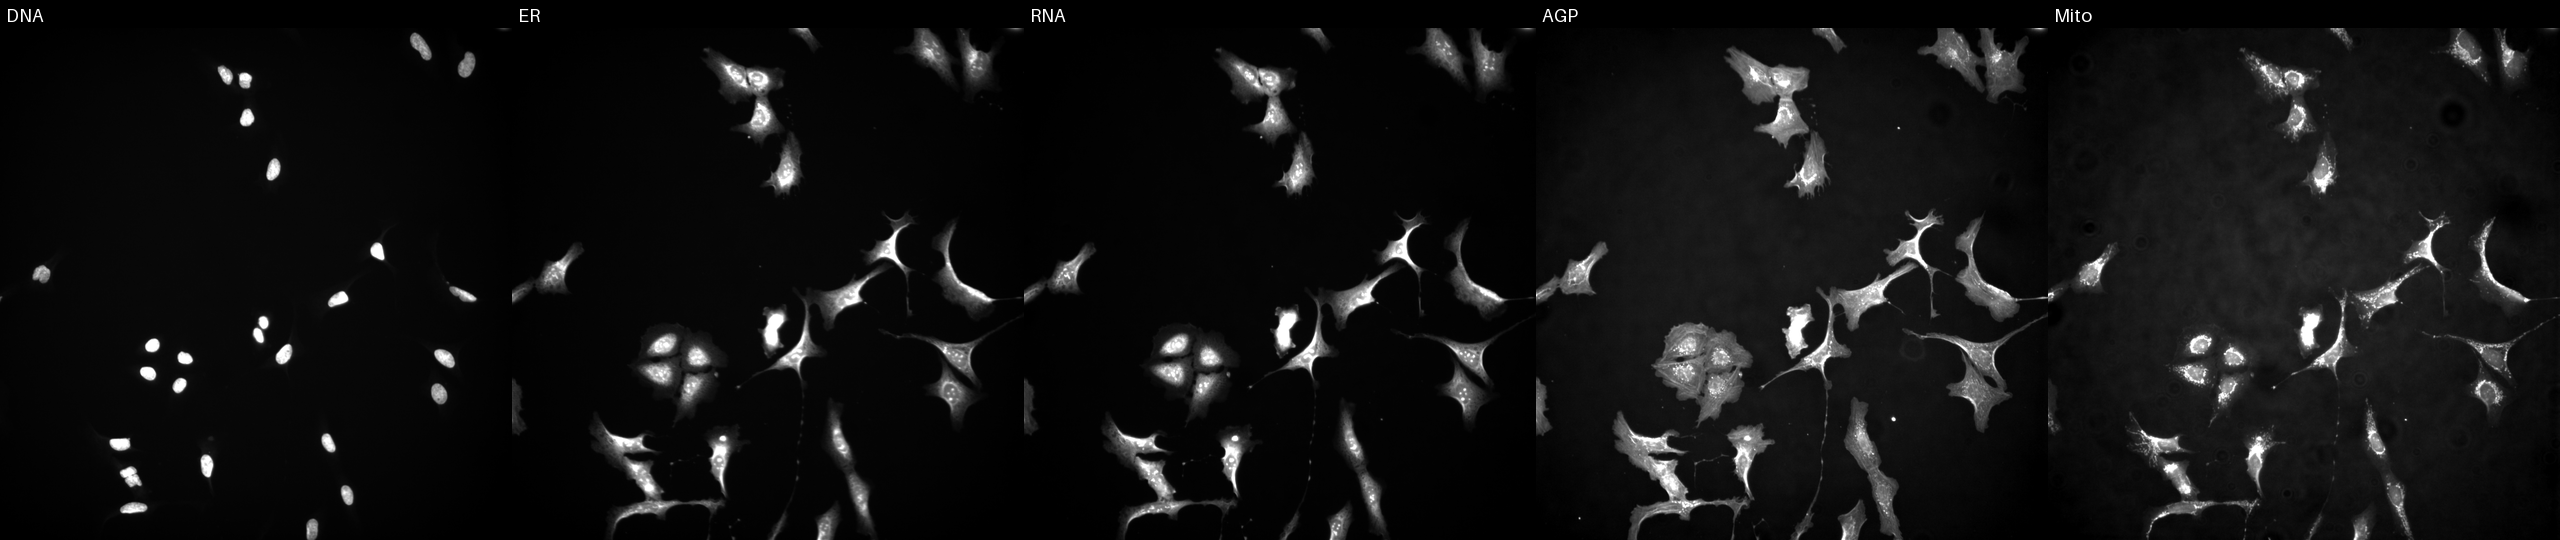
High-content fluorescence microscopy (Cell Painting). Cell line: U2OS. Perturbation: overexpressing CHKA via ORF transduction. Channels (left→right): DNA (nuclei); ER (endoplasmic reticulum); RNA (nucleoli and cytoplasmic RNA); AGP (actin cytoskeleton, Golgi, and plasma membrane); Mito (mitochondria).